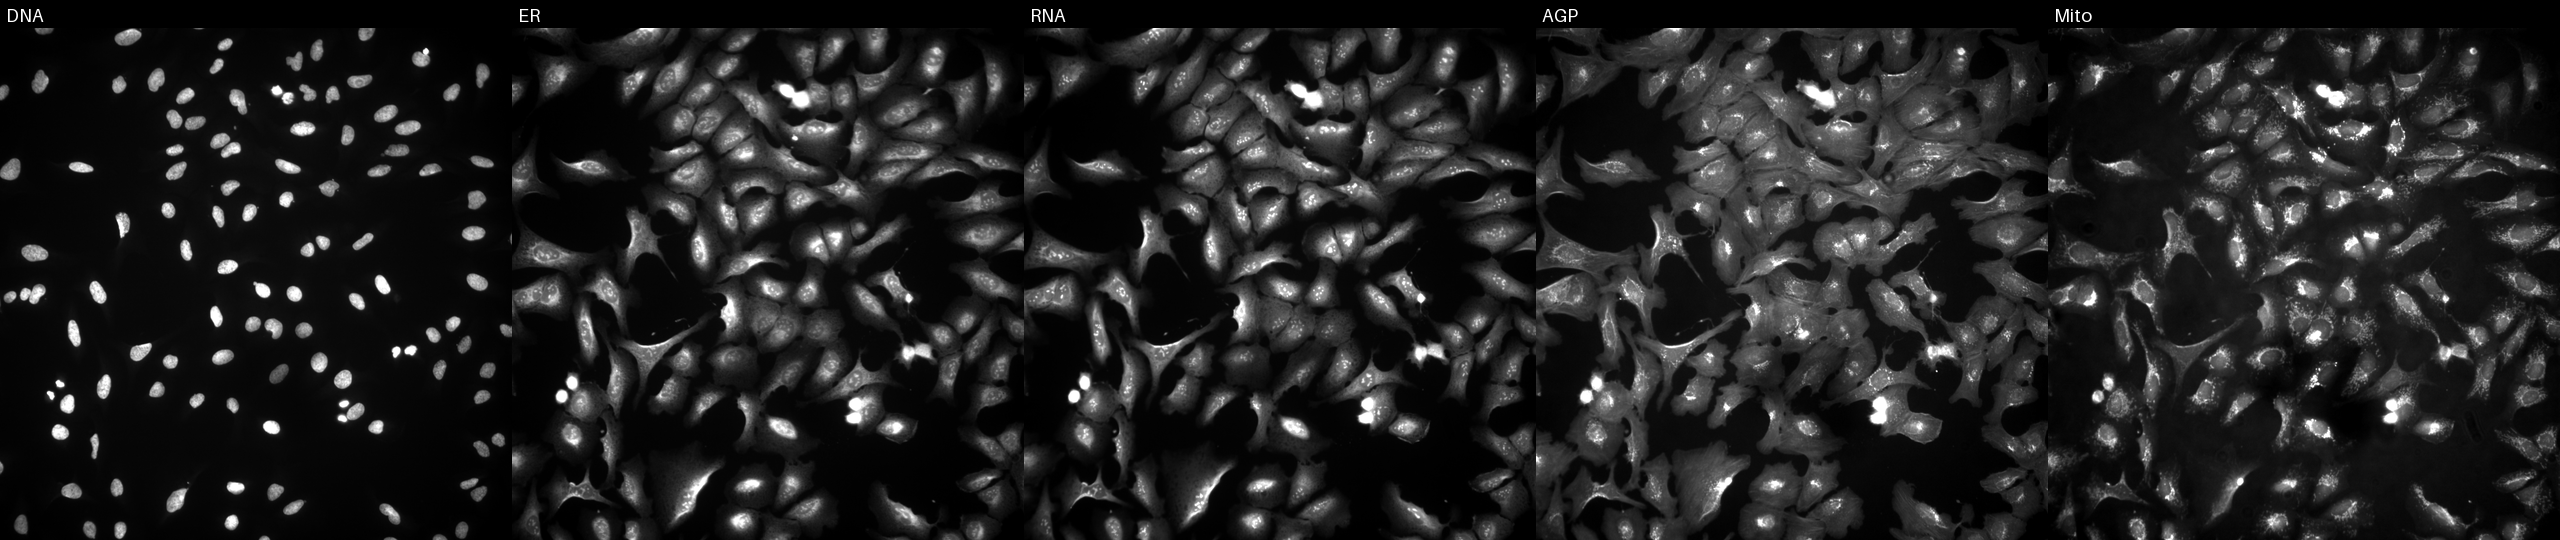
JUMP Cell Painting — ORF plate. U2OS cells transduced with an ORF construct for APBA3 (JUMP id JCP2022_902051). Channels (left→right): Hoechst 33342, concanavalin A, SYTO 14, phalloidin and WGA, MitoTracker. Source 4, plate BR00124790, well D16.